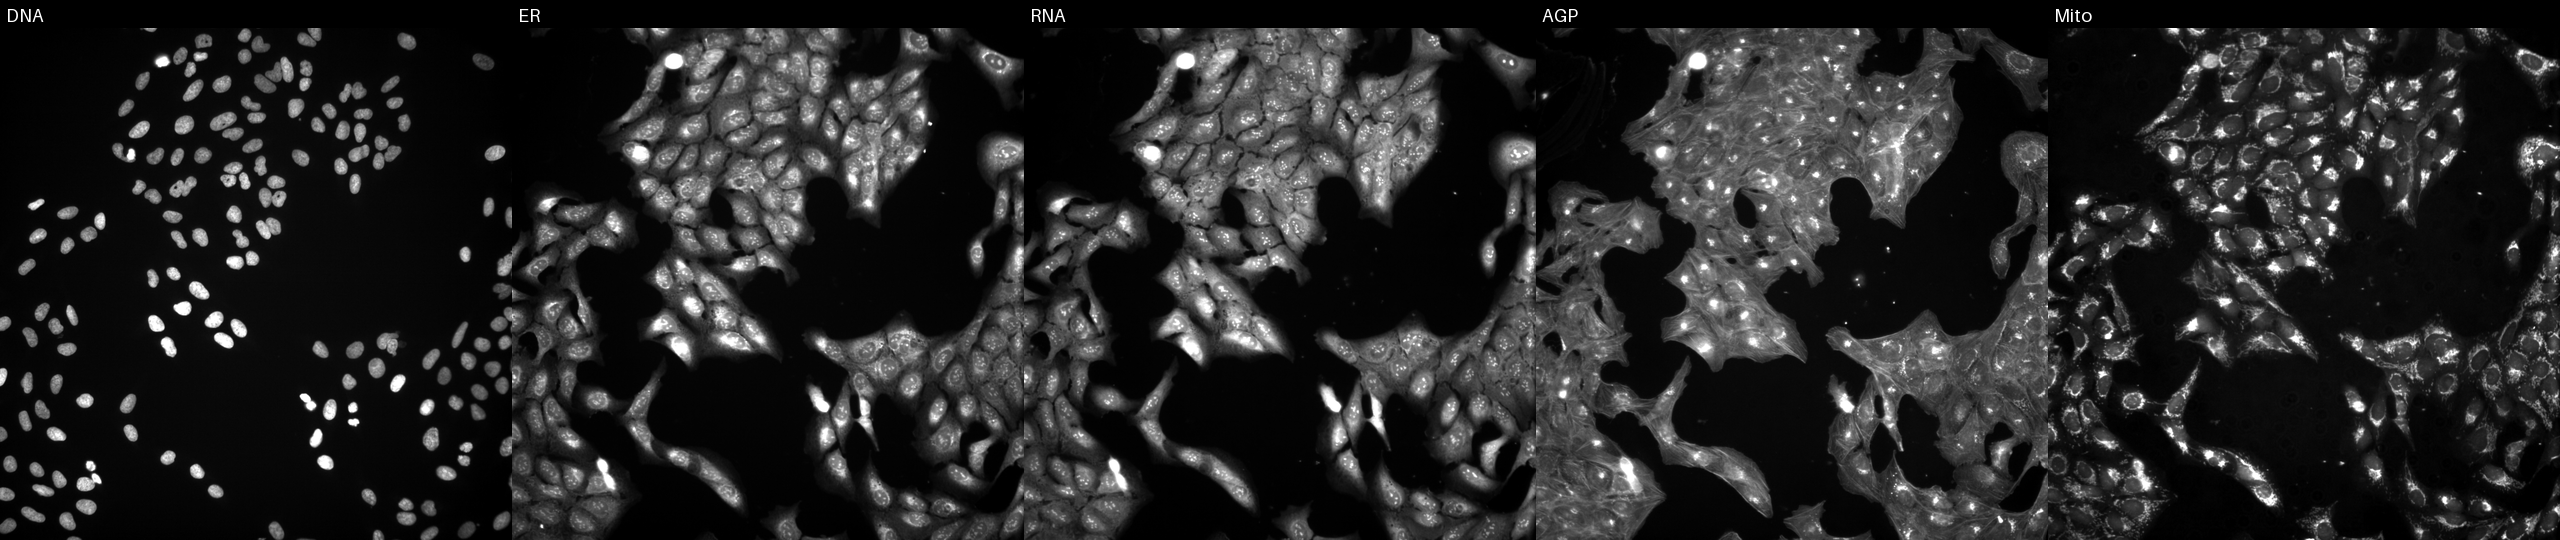
U2OS cells, Cell Painting assay, perturbed with a small-molecule compound (InChIKey RIKMMFOAQPJVMX-UHFFFAOYSA-N). Panels show, left to right, DNA, ER, RNA, AGP, and Mito. Each panel is percentile-stretched 16-bit fluorescence.